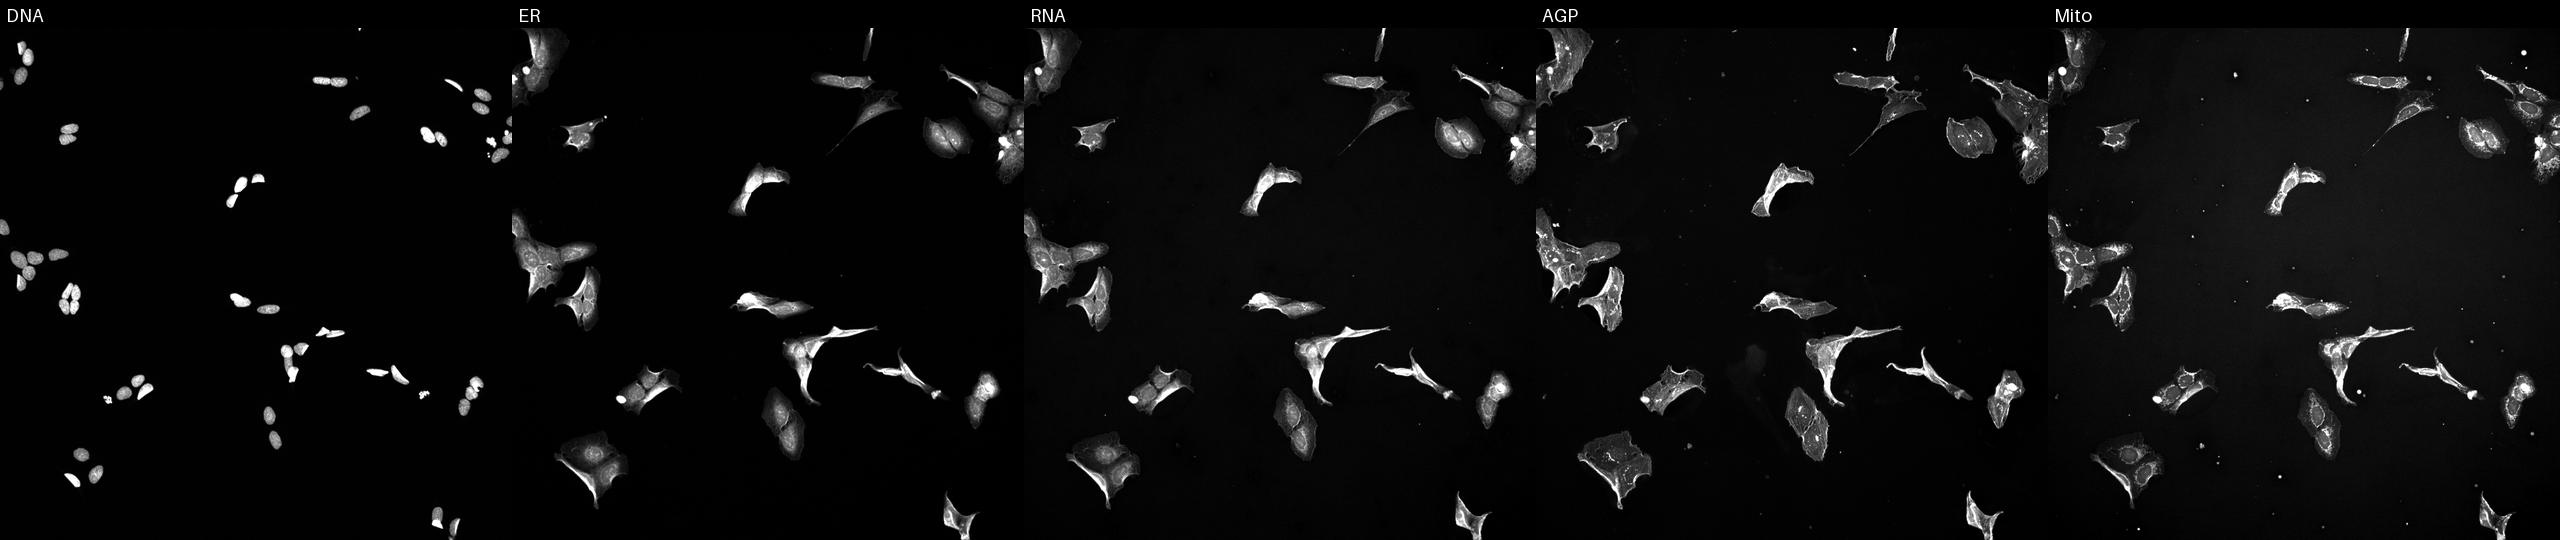
High-content fluorescence microscopy (Cell Painting). Cell line: U2OS. Perturbation: treated with a small-molecule compound (InChIKey NVRXTLZYXZNATH-UHFFFAOYSA-N) [SMILES: N=c1[nH]cnc2c1c(-c1cnc3[nH]ccc3c1)nn2C1CCCC1]. The five panels, left to right, show Hoechst 33342, concanavalin A, SYTO 14, phalloidin and WGA, MitoTracker. Source 5, plate ACPJUM051, well B02.